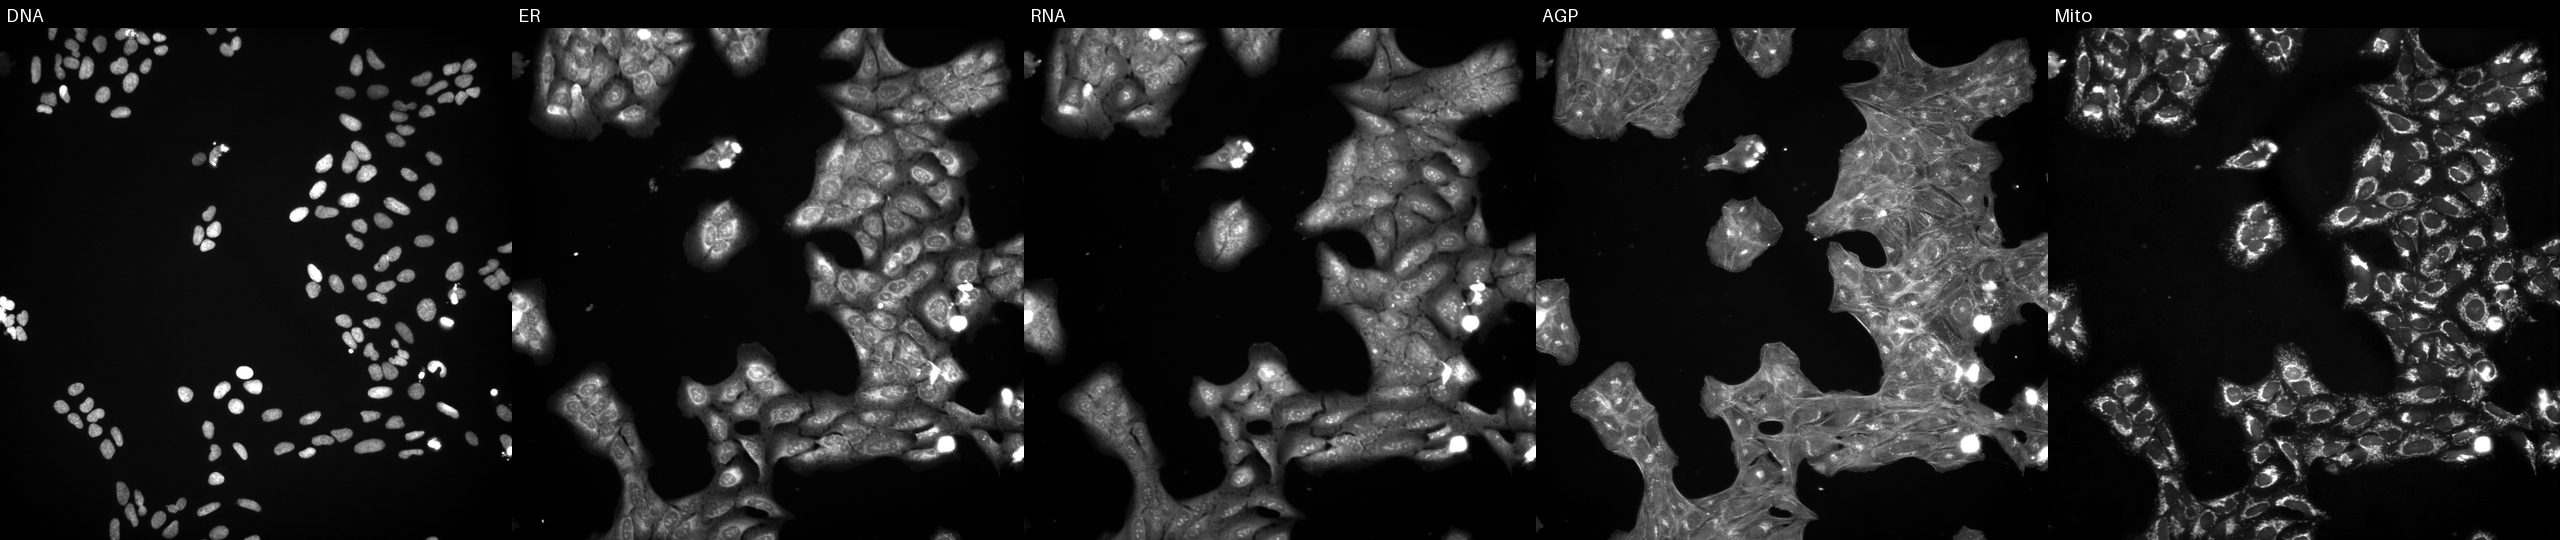
JUMP Cell Painting — TARGET2 plate. U2OS cells treated with a small-molecule compound (InChIKey DHMTURDWPRKSOA-UHFFFAOYSA-N) (JUMP id JCP2022_015955). From left to right: DNA (nuclei); ER (endoplasmic reticulum); RNA (nucleoli and cytoplasmic RNA); AGP (actin cytoskeleton, Golgi, and plasma membrane); Mito (mitochondria).